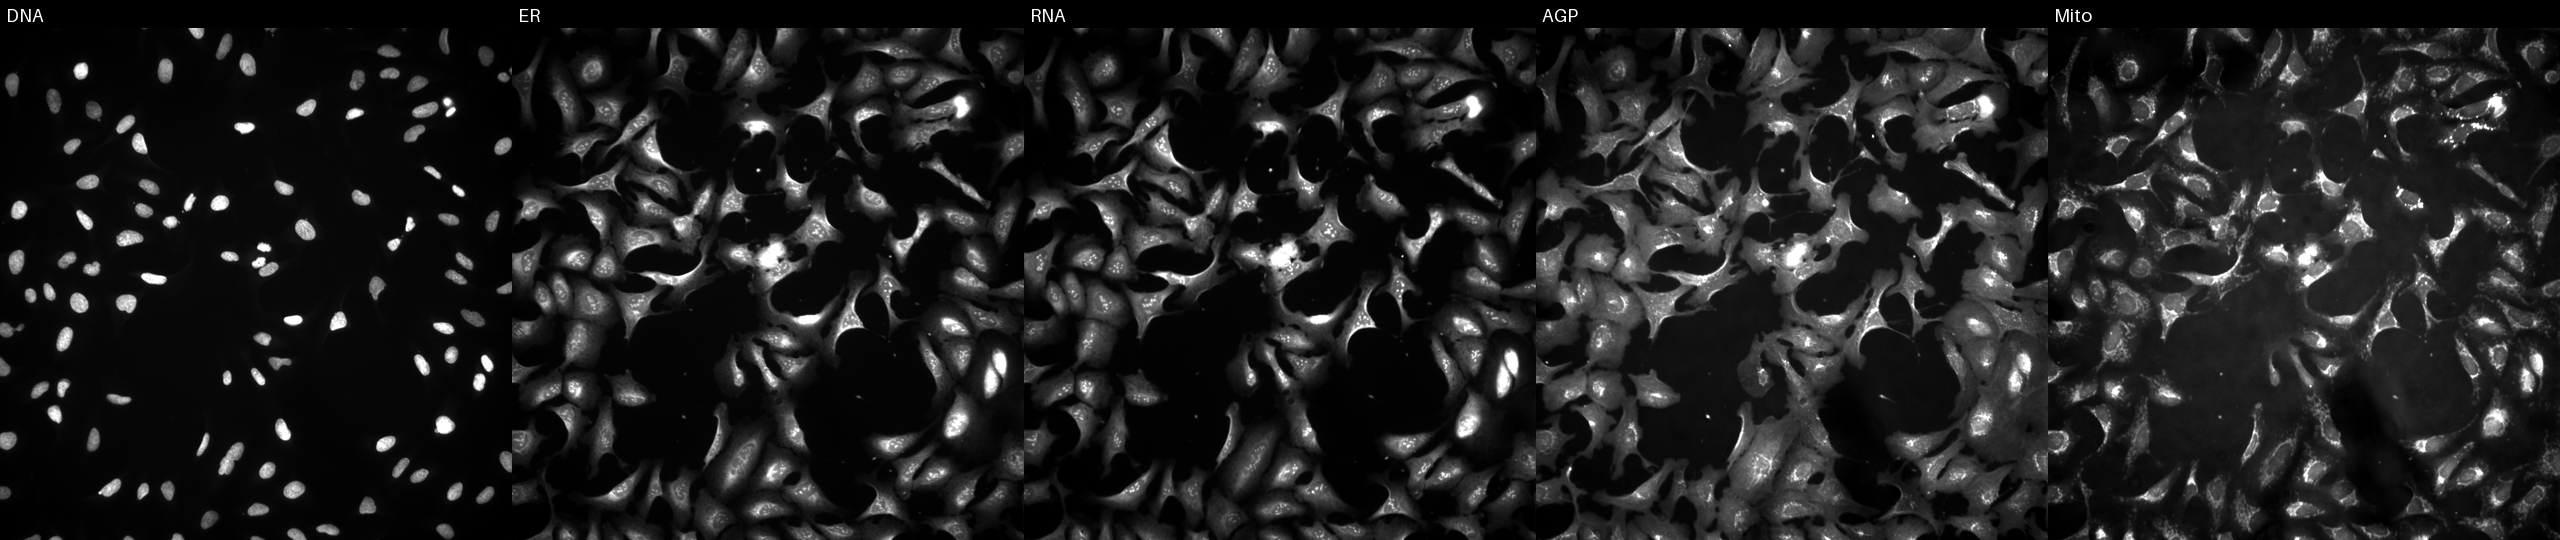
From left to right: Hoechst 33342, concanavalin A, SYTO 14, phalloidin and WGA, MitoTracker. U2OS osteosarcoma cells overexpressing TTI1 via ORF transduction (JUMP id JCP2022_902082). Cell Painting assay, JUMP-CP dataset. Source 4, plate BR00121543, well G09.